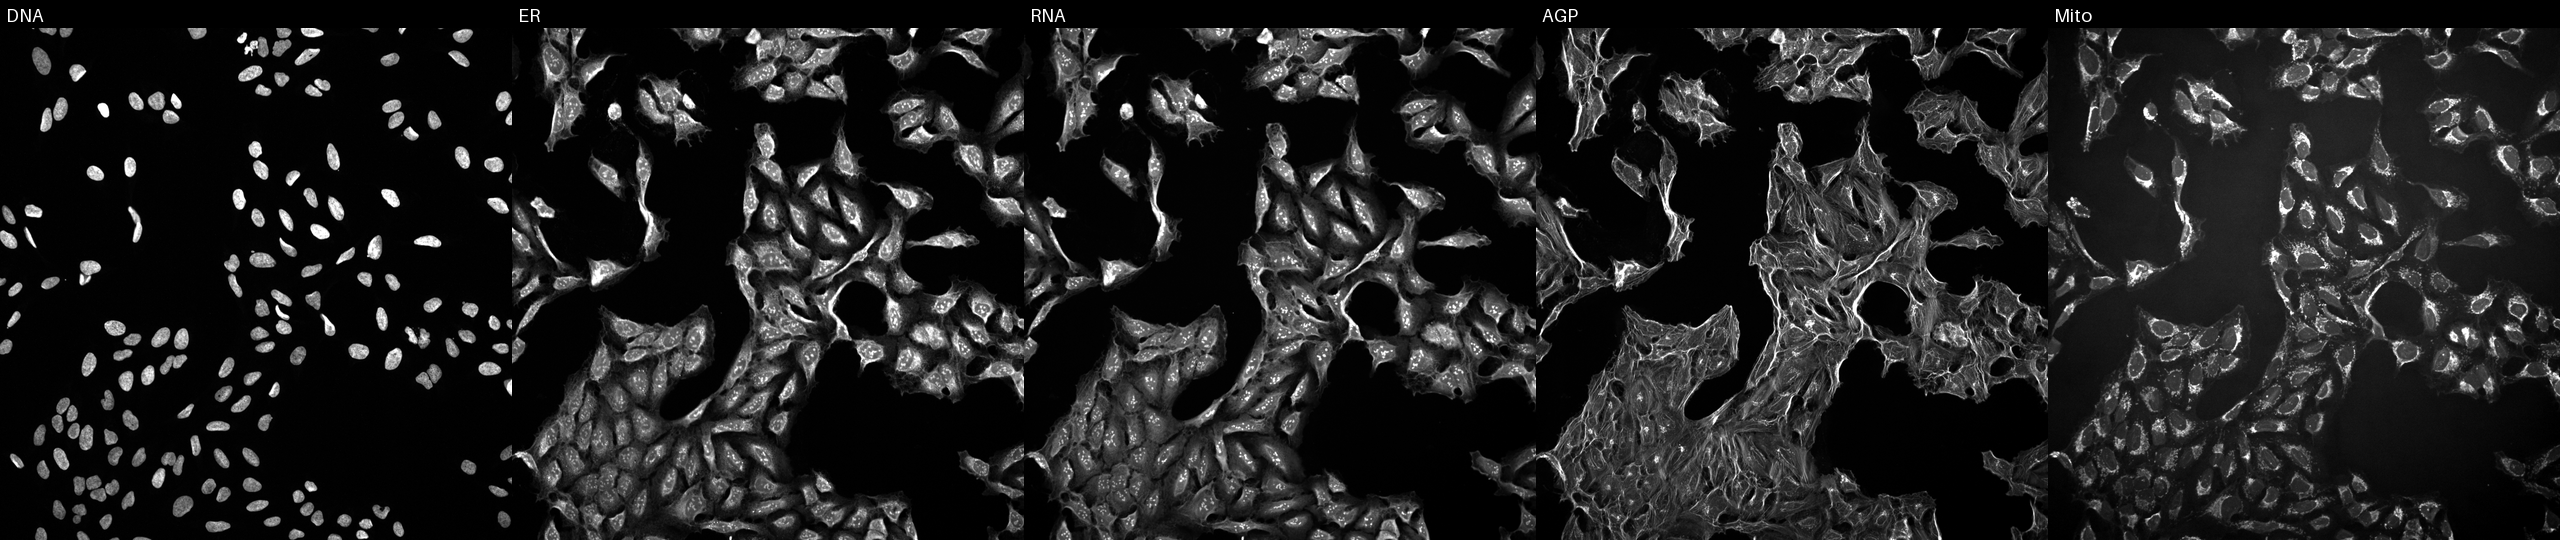
From left to right: DNA, ER, RNA, AGP, and Mito. U2OS osteosarcoma cells perturbed with a small-molecule compound (InChIKey SHZKQBHERIJWAO-UHFFFAOYSA-N) (JUMP id JCP2022_083372). Cell Painting assay, JUMP-CP dataset. Source 10, plate Dest210726-160150, well P05.